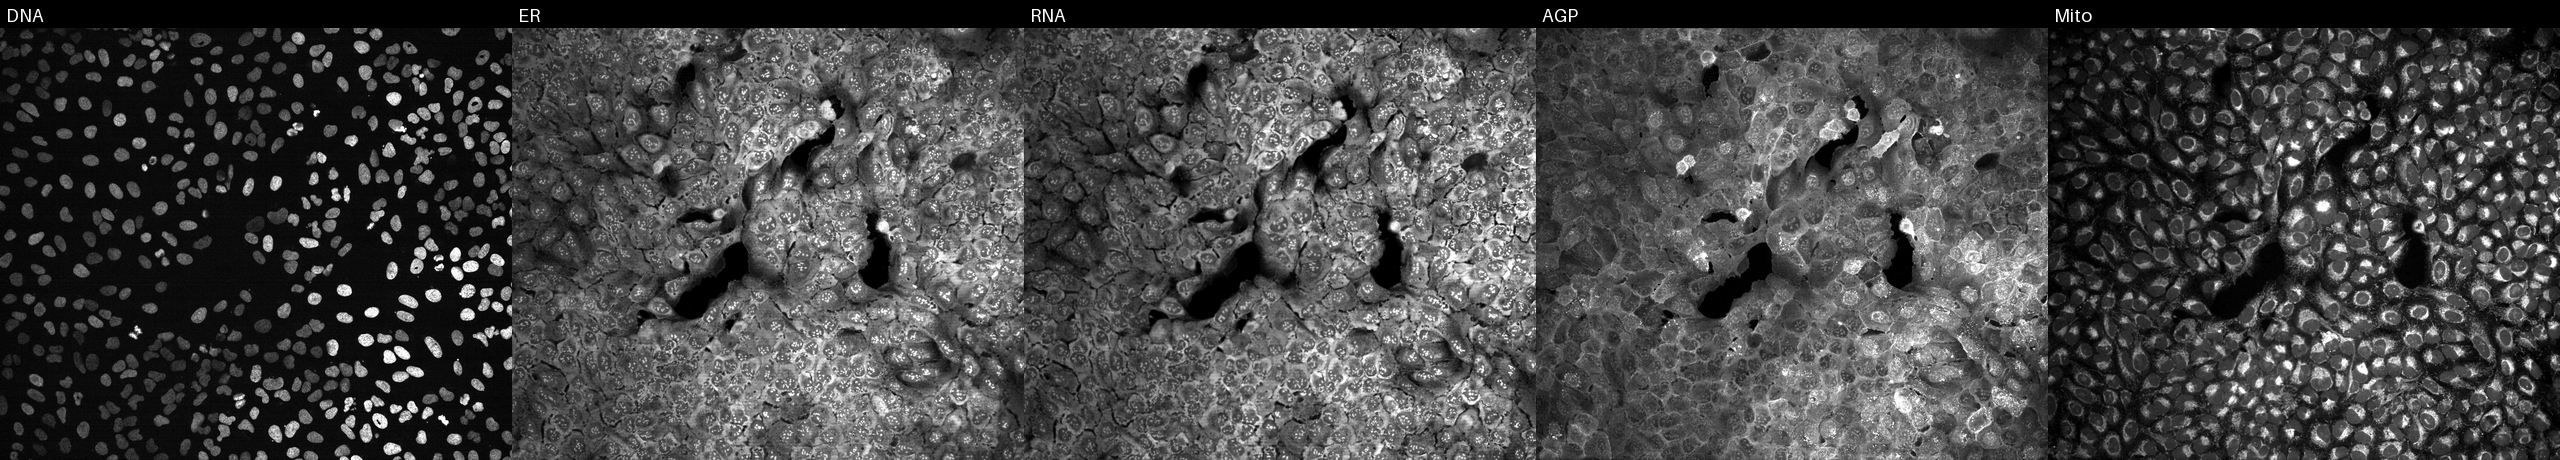
Panels show, left to right, DNA, ER, RNA, AGP, and Mito. U2OS osteosarcoma cells with TPM1 knocked out by CRISPR (JUMP id JCP2022_807218). Cell Painting assay, JUMP-CP dataset.